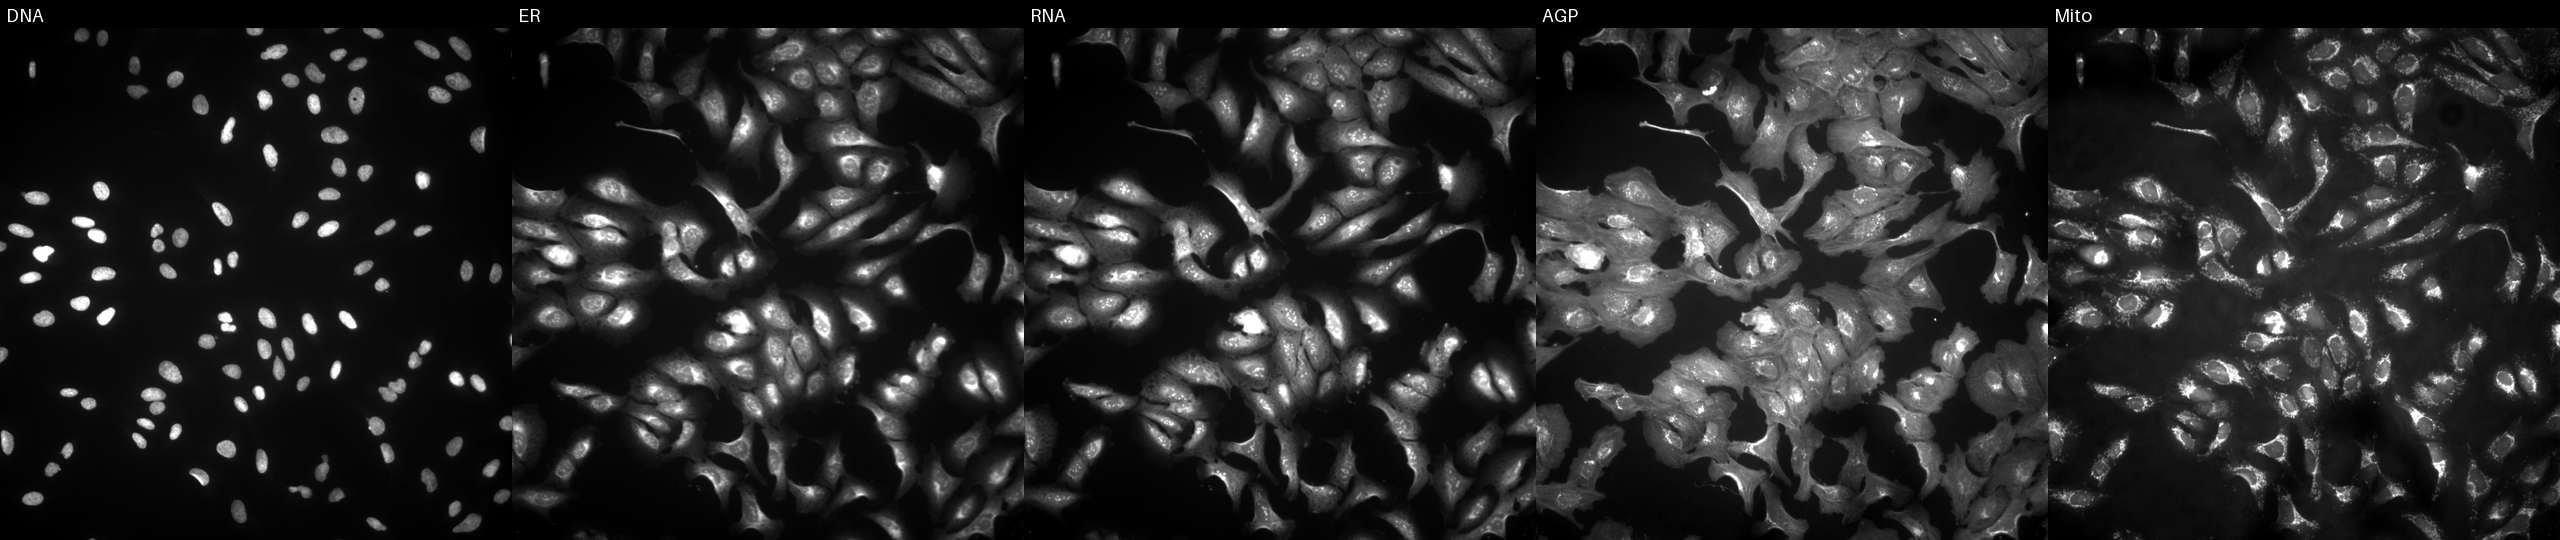
Five-channel Cell Painting image of U2OS cells with CLK3 overexpressed (ORF). Channels (left→right): DNA, ER, RNA, AGP, and Mito.